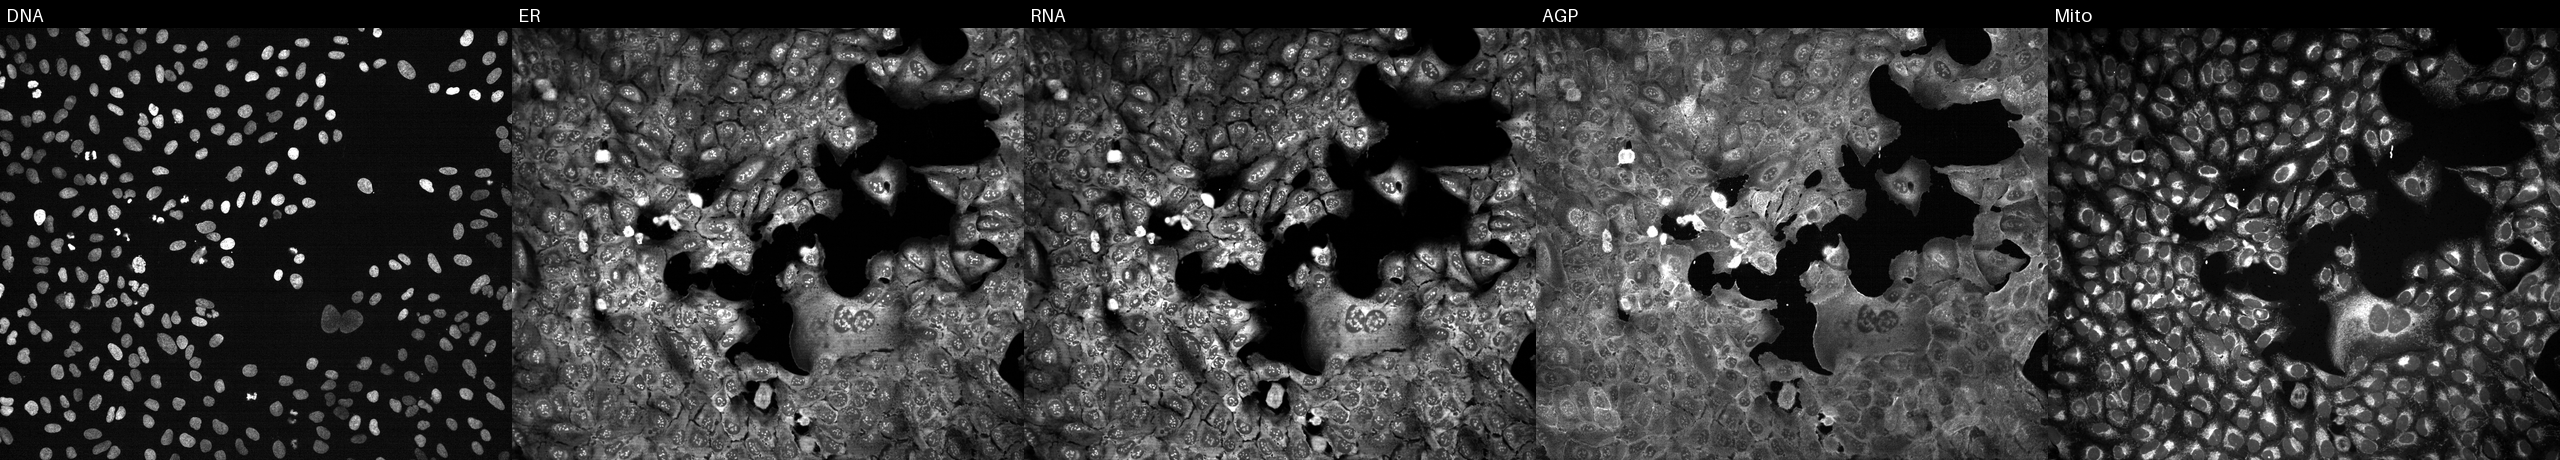
JUMP Cell Painting — CRISPR plate. U2OS cells CRISPR-edited to disrupt RABGGTA. The five panels, left to right, show DNA (nuclei); ER (endoplasmic reticulum); RNA (nucleoli and cytoplasmic RNA); AGP (actin cytoskeleton, Golgi, and plasma membrane); Mito (mitochondria). Source 13, plate CP-CC9-R3-02, well A22.